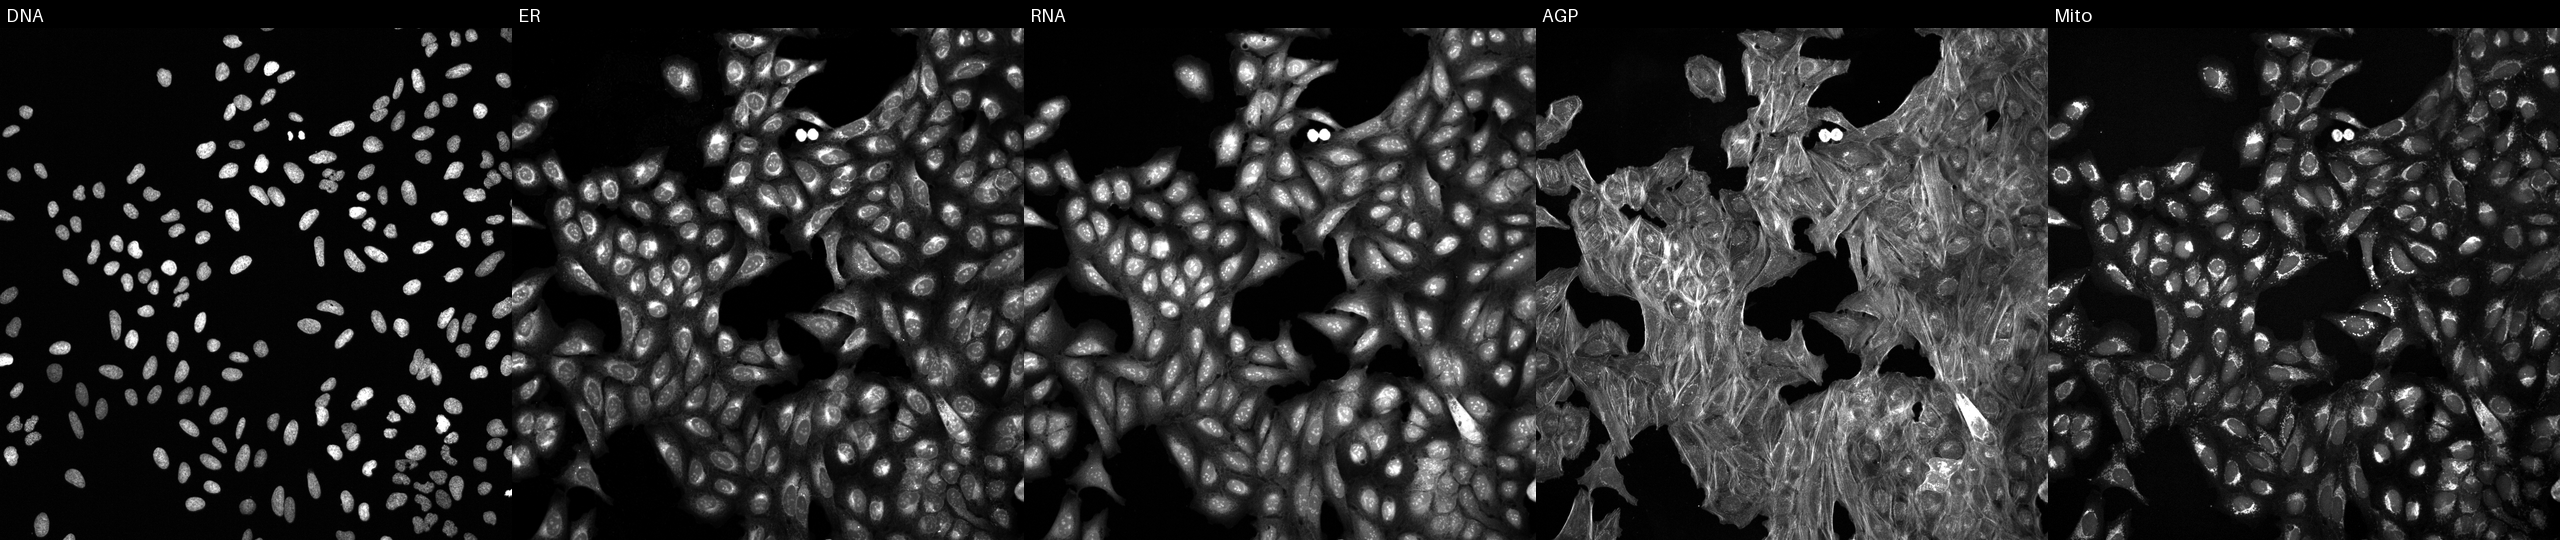
U2OS cells, Cell Painting assay, treated with DMSO vehicle only (negative control). Channels (left→right): Hoechst 33342, concanavalin A, SYTO 14, phalloidin and WGA, MitoTracker. Each panel is percentile-stretched 16-bit fluorescence.